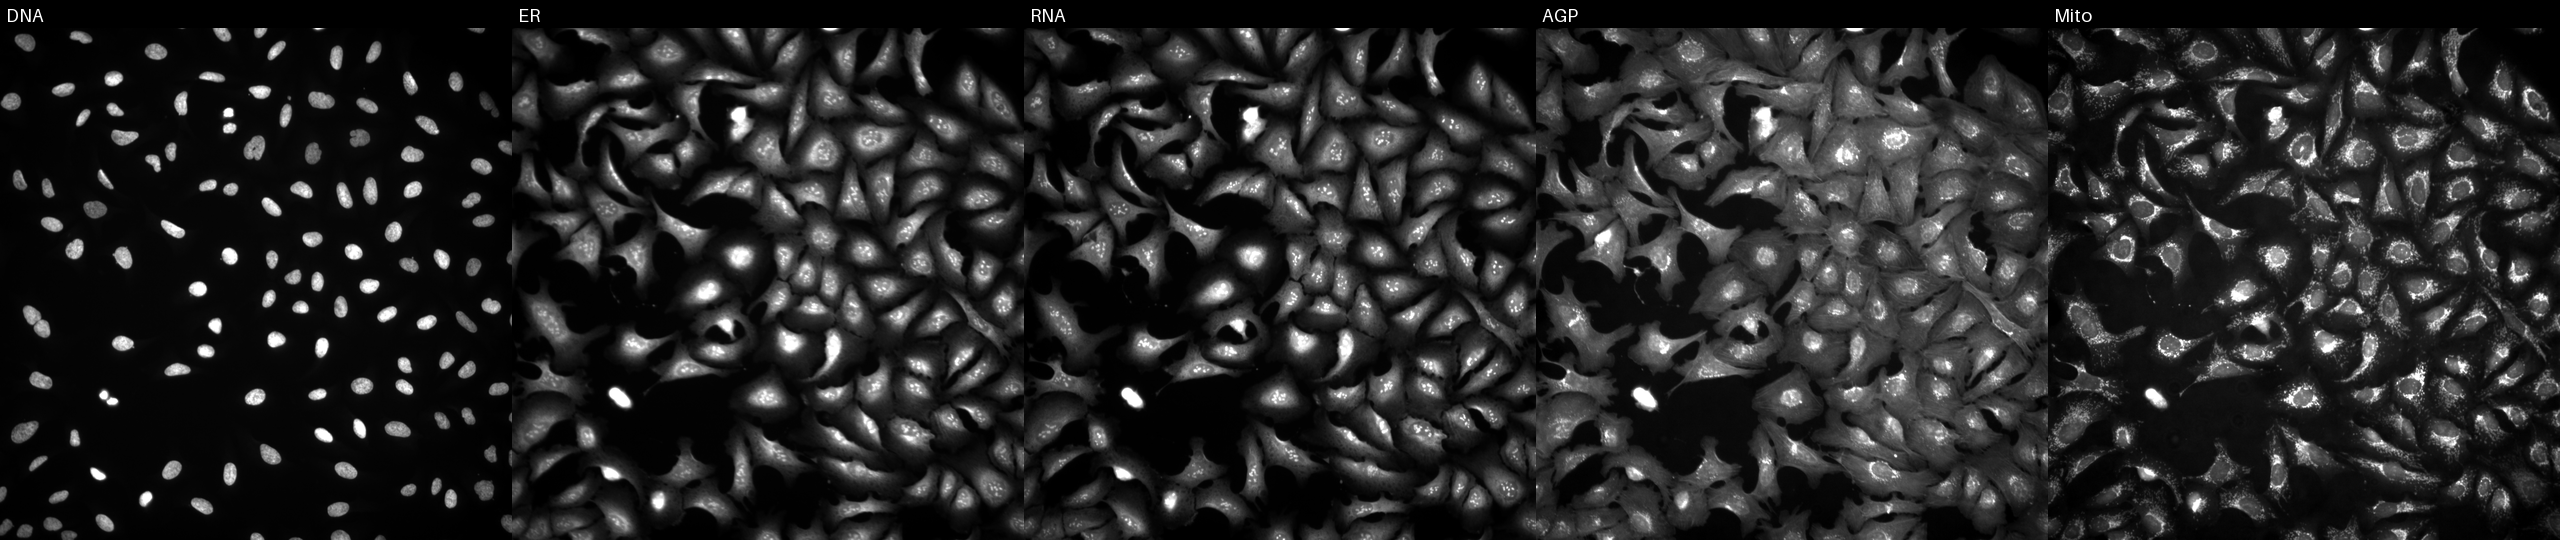
Five-channel Cell Painting image of U2OS cells with SZRD1 overexpressed (ORF). Panels show, left to right, Hoechst 33342, concanavalin A, SYTO 14, phalloidin and WGA, MitoTracker.